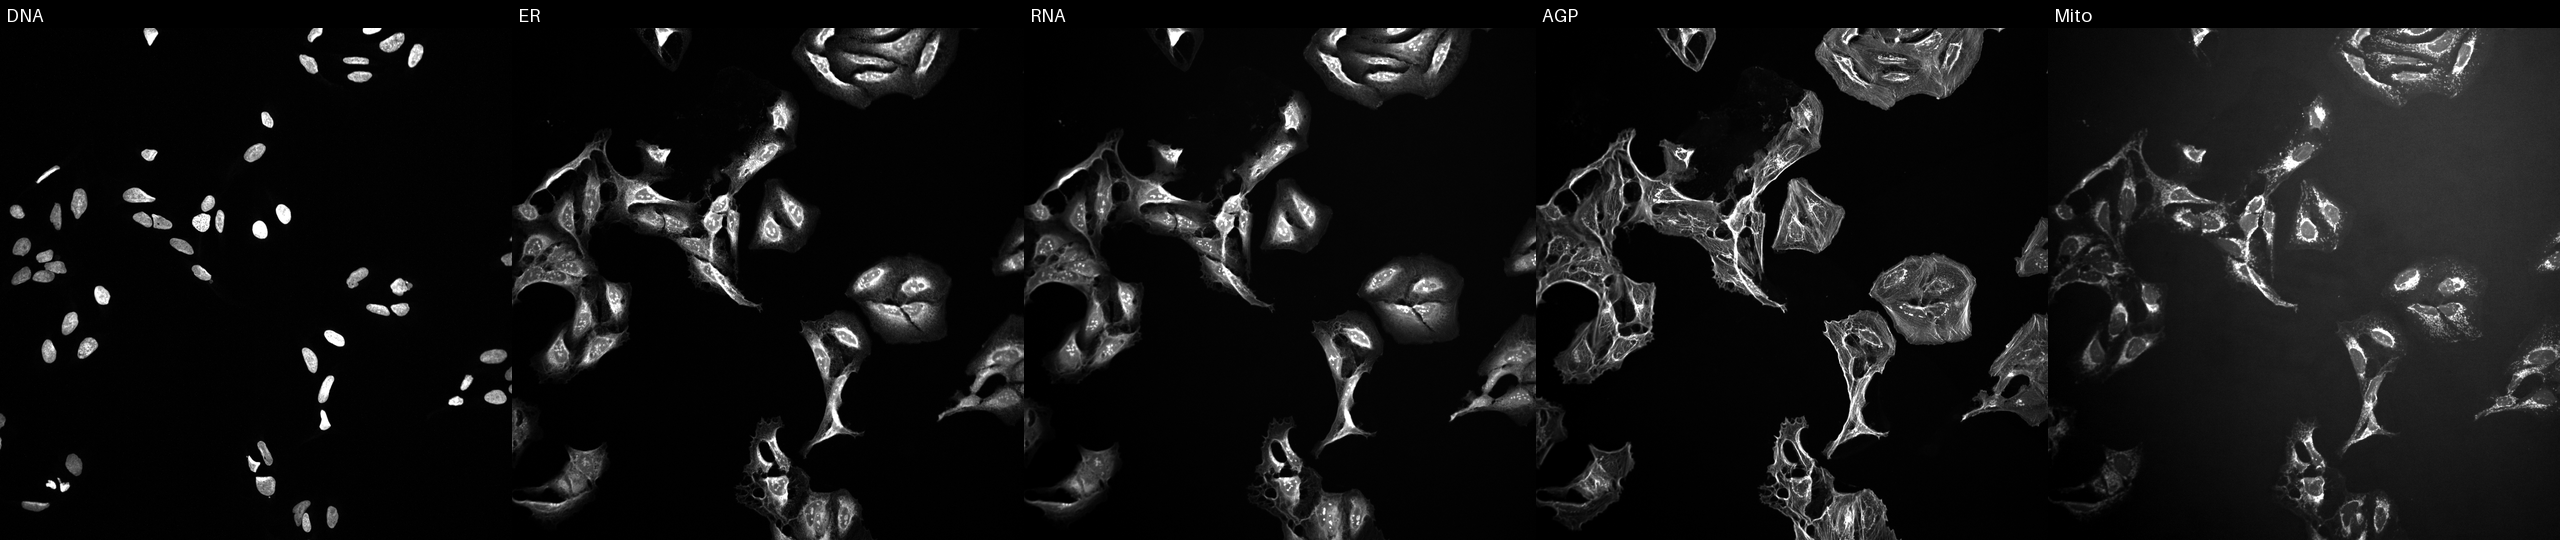
Five-channel Cell Painting image of U2OS cells perturbed with a small-molecule compound. From left to right: DNA, ER, RNA, AGP, and Mito.